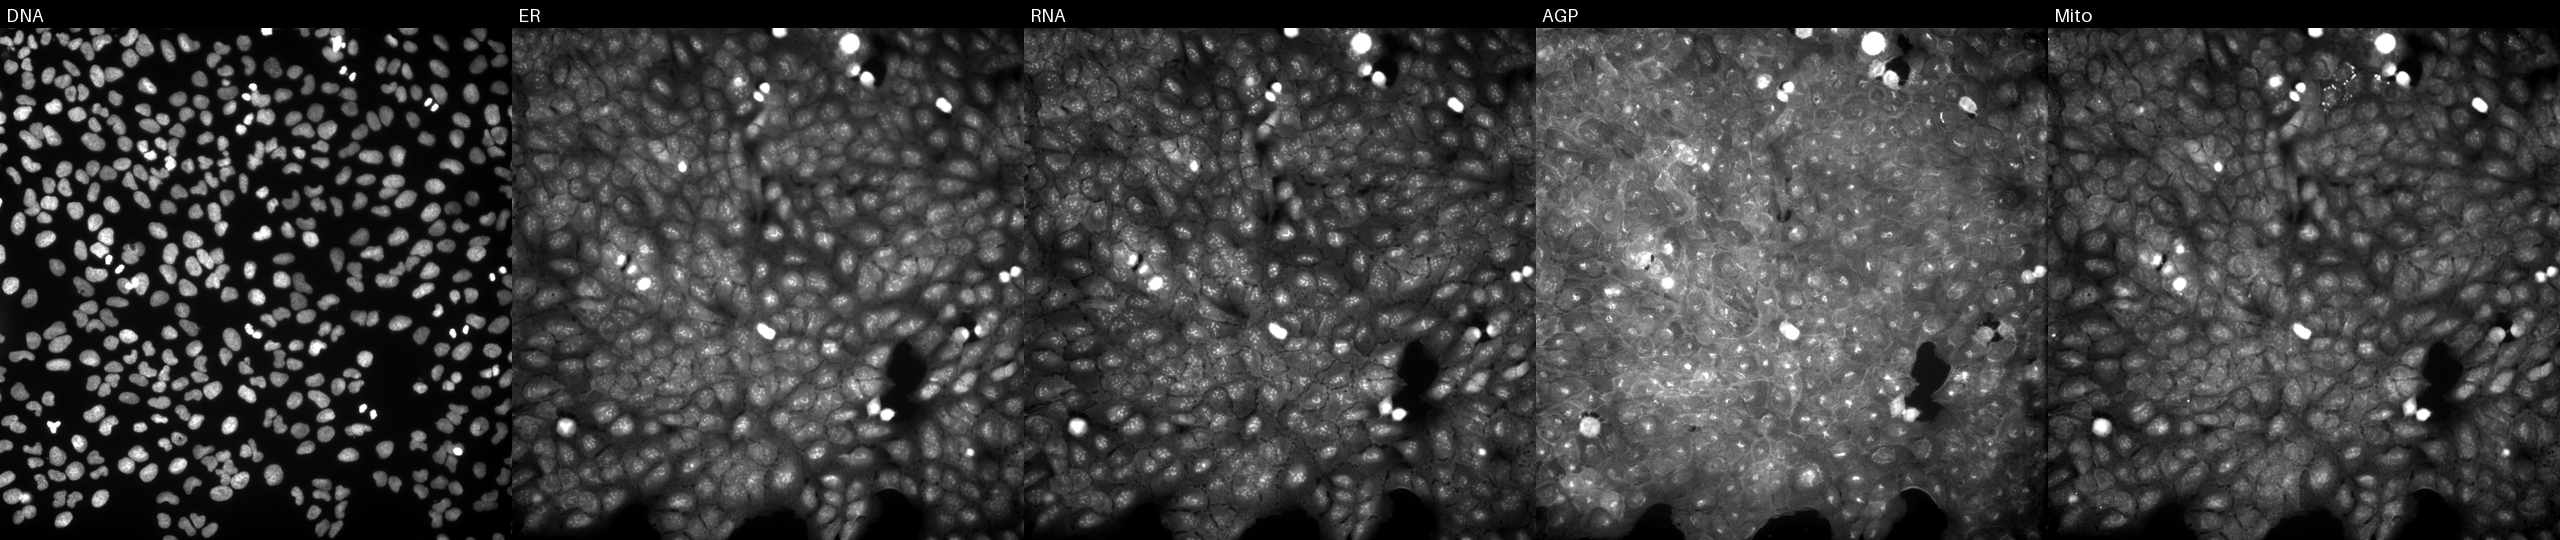
U2OS cells, Cell Painting assay, perturbed with a small-molecule compound (InChIKey TVYNRPAAXFWNCS-UHFFFAOYSA-N) [SMILES: COc1ccc(OC)c(NC(=O)CC(Cc2ccccc2OC)C(=O)O)c1]. Channels (left→right): Hoechst 33342, concanavalin A, SYTO 14, phalloidin and WGA, MitoTracker. Each panel is percentile-stretched 16-bit fluorescence.